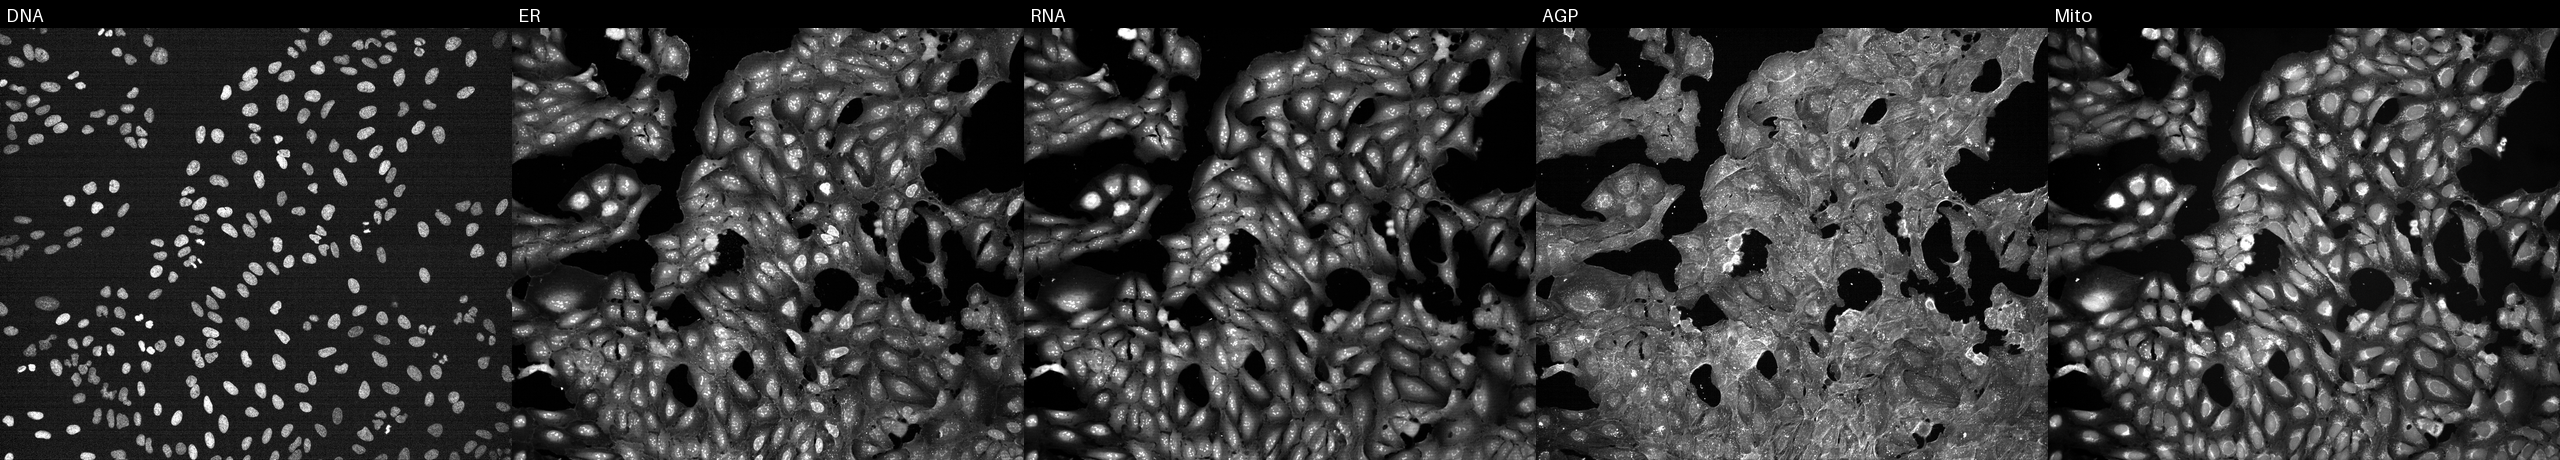
Channels (left→right): DNA (nuclei); ER (endoplasmic reticulum); RNA (nucleoli and cytoplasmic RNA); AGP (actin cytoskeleton, Golgi, and plasma membrane); Mito (mitochondria). U2OS osteosarcoma cells treated with DMSO vehicle only (negative control) (JUMP id JCP2022_033924). Cell Painting assay, JUMP-CP dataset. Source 7, plate CP1-SC1-25, well G16.